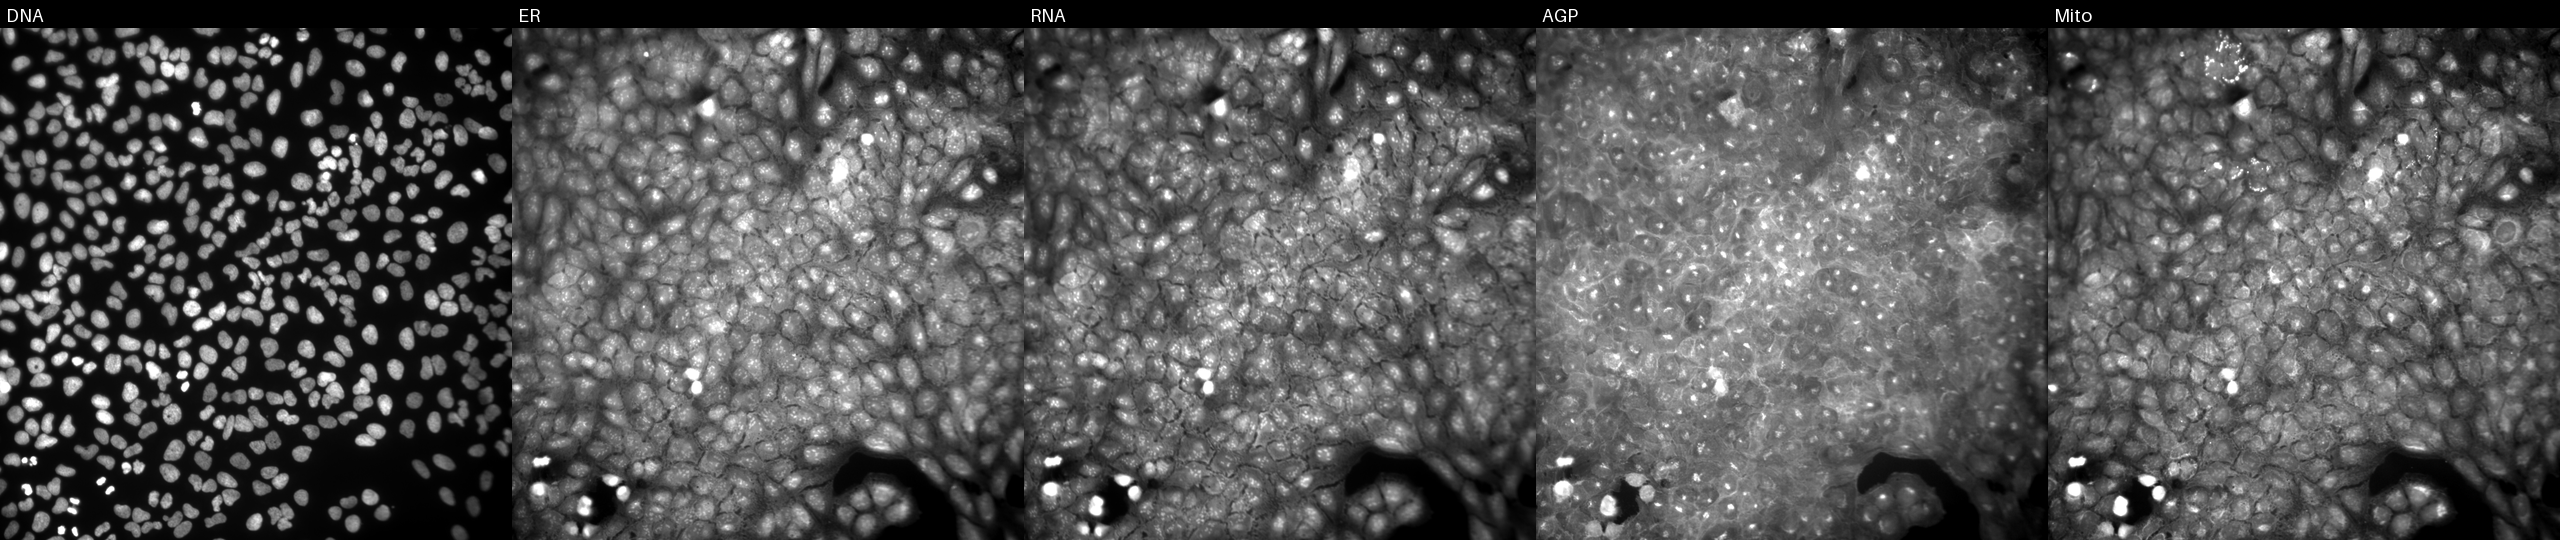
High-content fluorescence microscopy (Cell Painting). Cell line: U2OS. Perturbation: exposed to a small-molecule compound (InChIKey ZAQVKSRGAWOLLX-UHFFFAOYSA-N). From left to right: Hoechst 33342, concanavalin A, SYTO 14, phalloidin and WGA, MitoTracker.